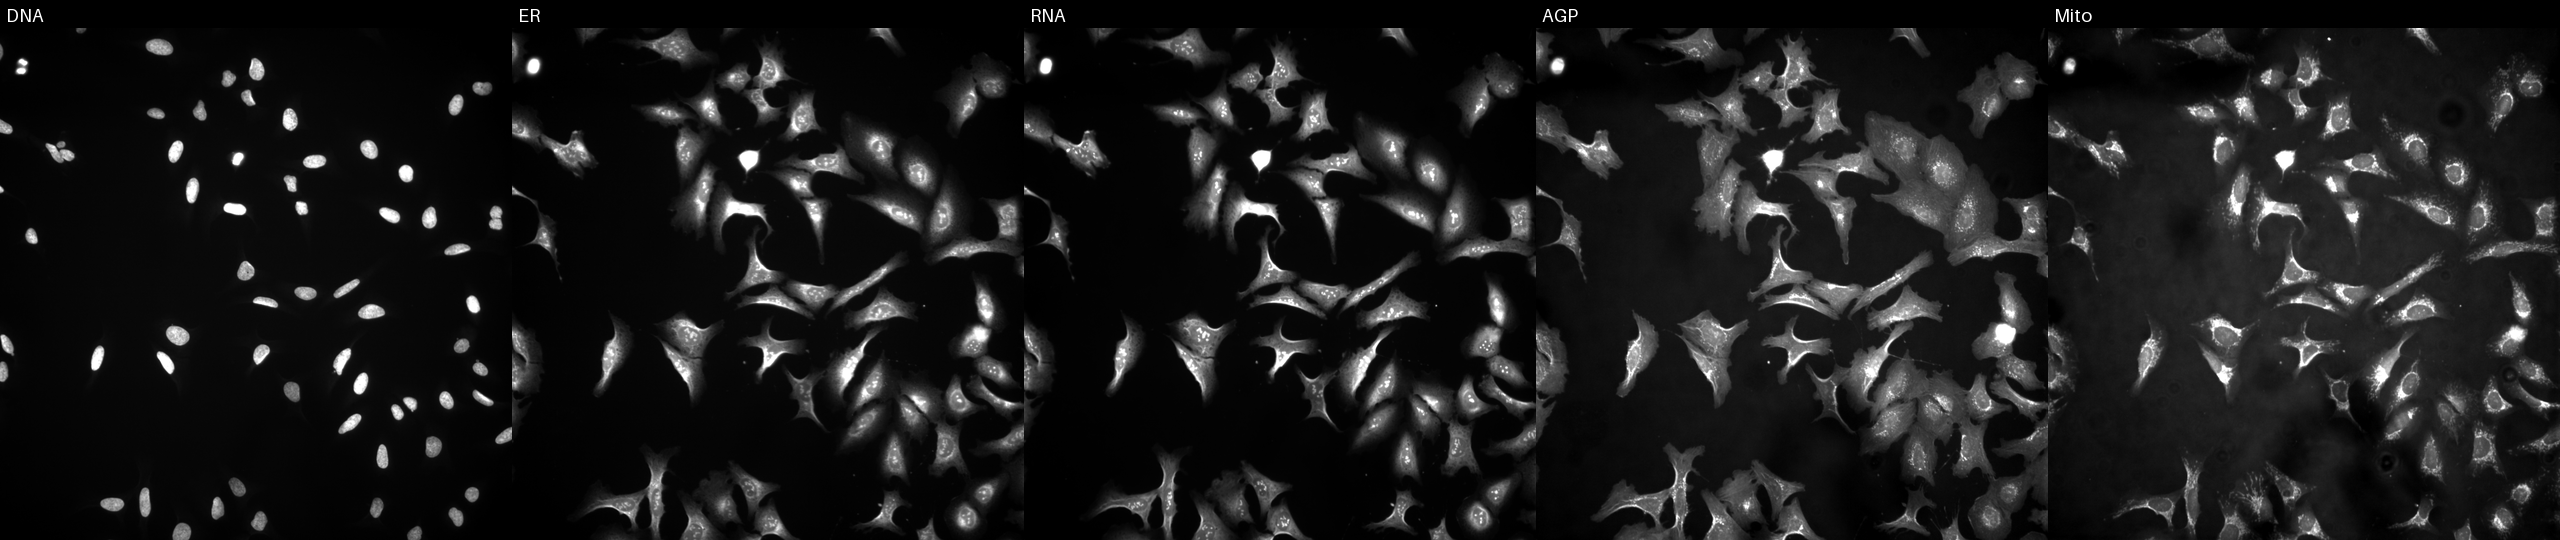
JUMP Cell Painting — ORF plate. U2OS cells transduced with an ORF construct for TNXB. Panels show, left to right, DNA (nuclei); ER (endoplasmic reticulum); RNA (nucleoli and cytoplasmic RNA); AGP (actin cytoskeleton, Golgi, and plasma membrane); Mito (mitochondria). Source 4, plate BR00121543, well I12.